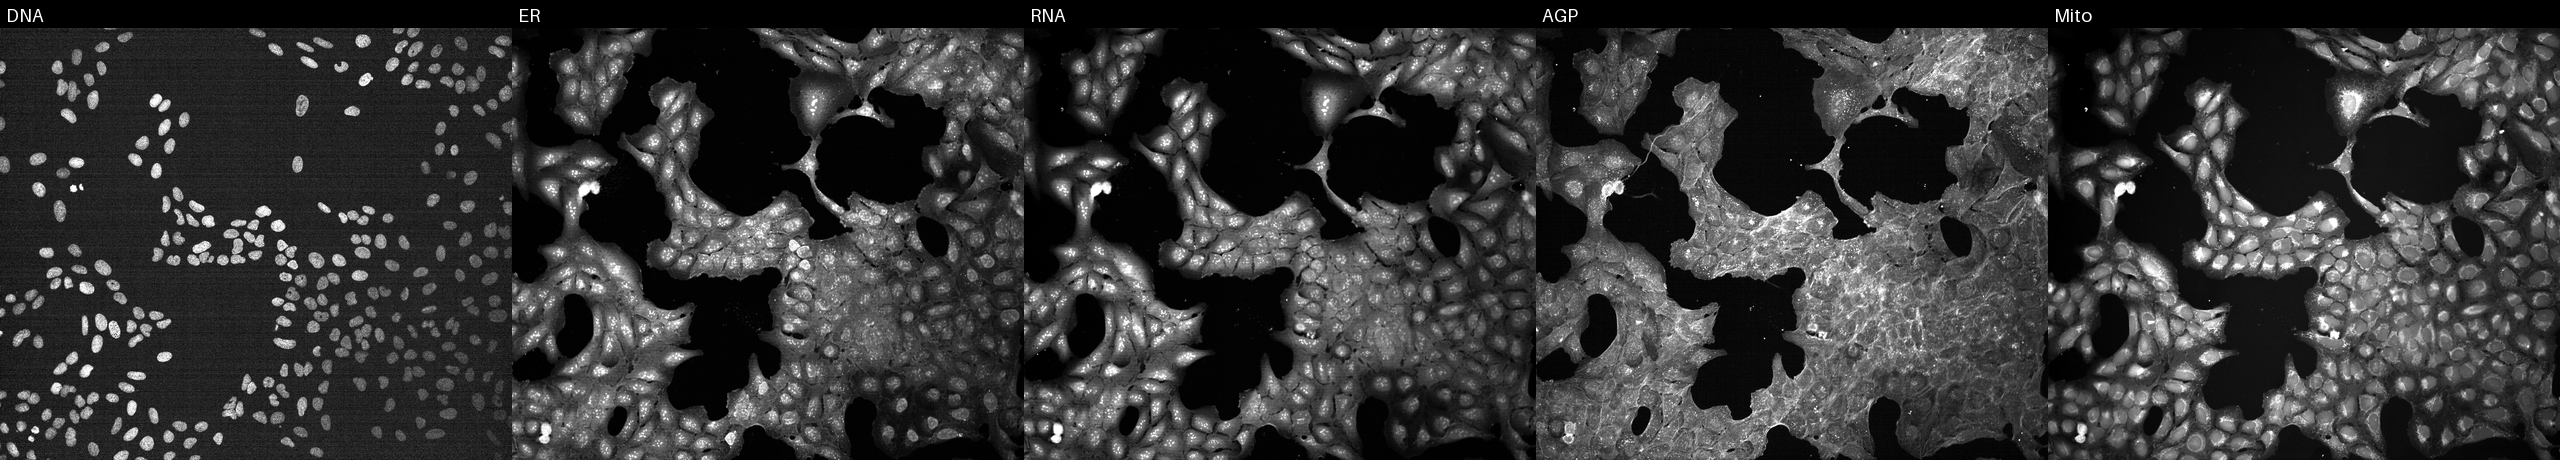
Five-channel Cell Painting image of U2OS cells treated with DMSO vehicle only (negative control). From left to right: DNA, ER, RNA, AGP, and Mito.